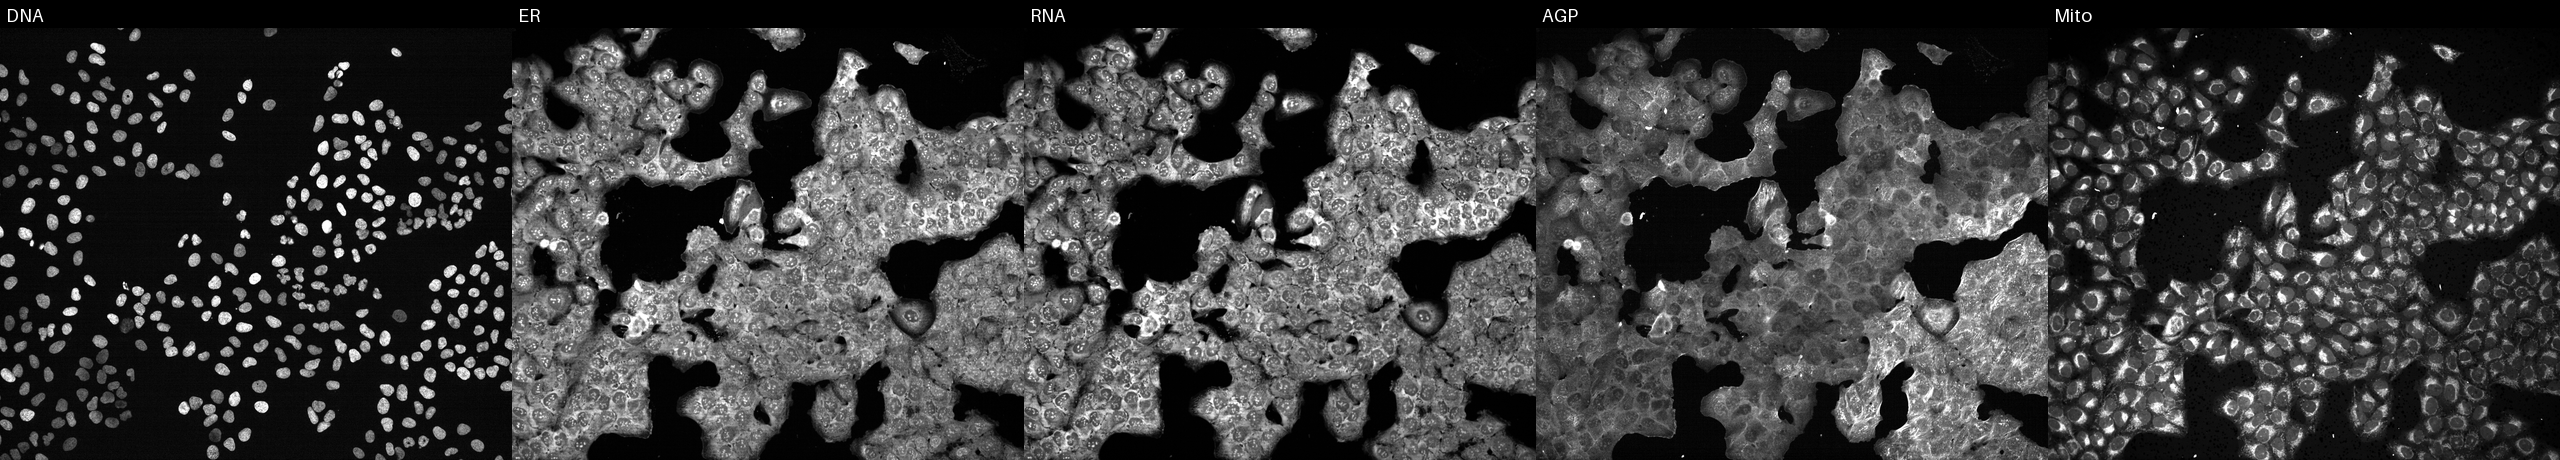
This image strip shows the five Cell Painting channels for a single field of U2OS cells exposed to the positive-control compound NVS-PAK1-1. The five panels, left to right, show DNA (nuclei); ER (endoplasmic reticulum); RNA (nucleoli and cytoplasmic RNA); AGP (actin cytoskeleton, Golgi, and plasma membrane); Mito (mitochondria).